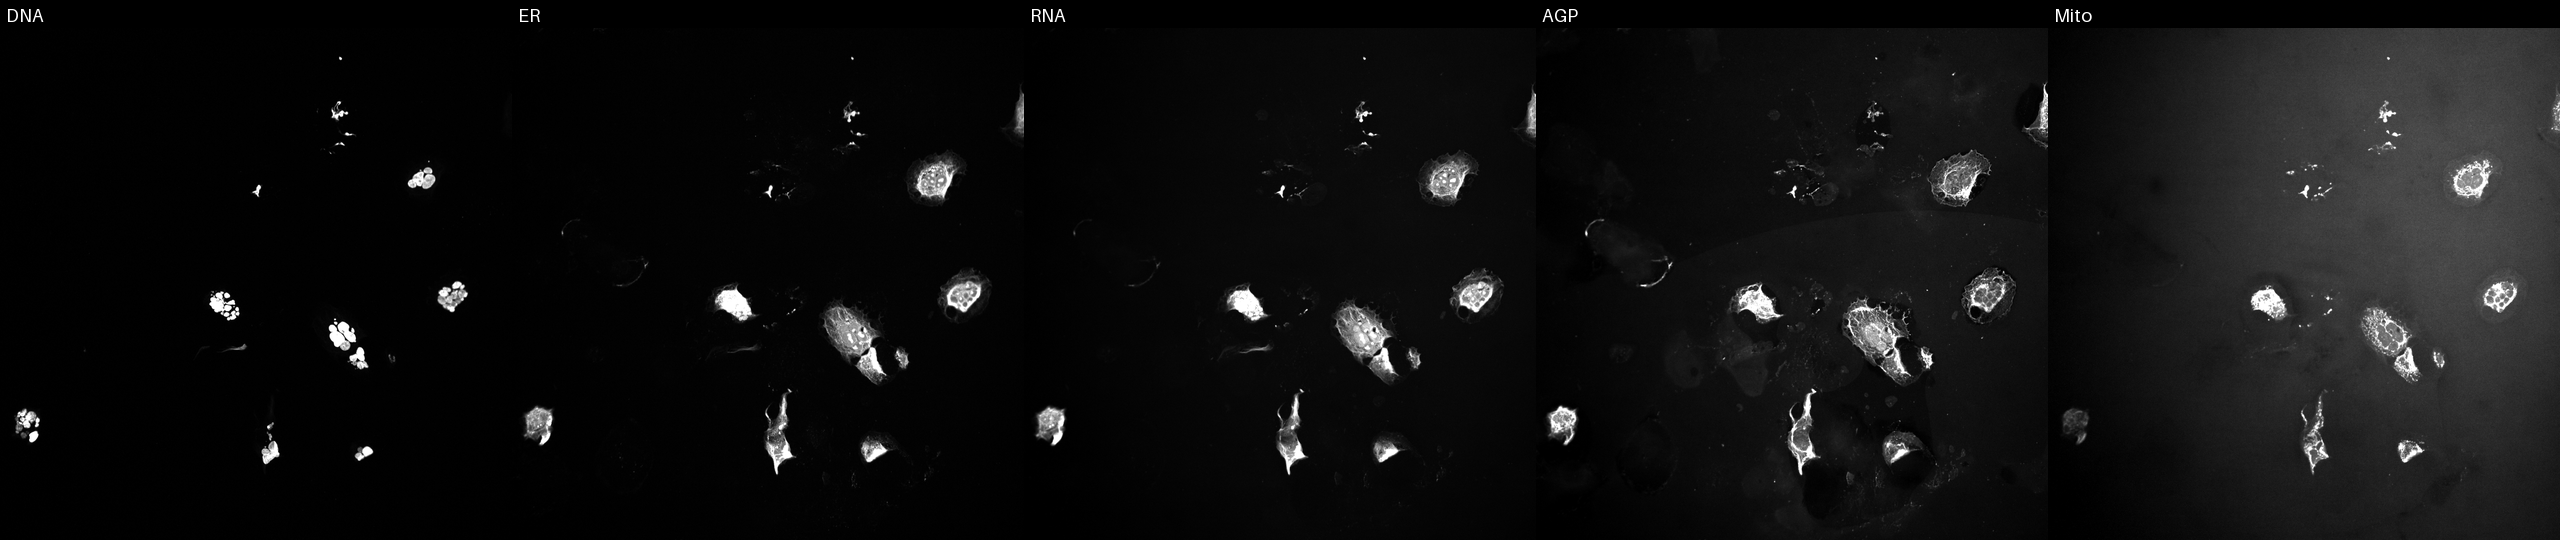
High-content fluorescence microscopy (Cell Painting). Cell line: U2OS. Perturbation: perturbed with a small-molecule compound (InChIKey FABUFPQFXZVHFB-UHFFFAOYSA-N). From left to right: Hoechst 33342, concanavalin A, SYTO 14, phalloidin and WGA, MitoTracker. Source 10, plate Dest210803-153958, well K22.